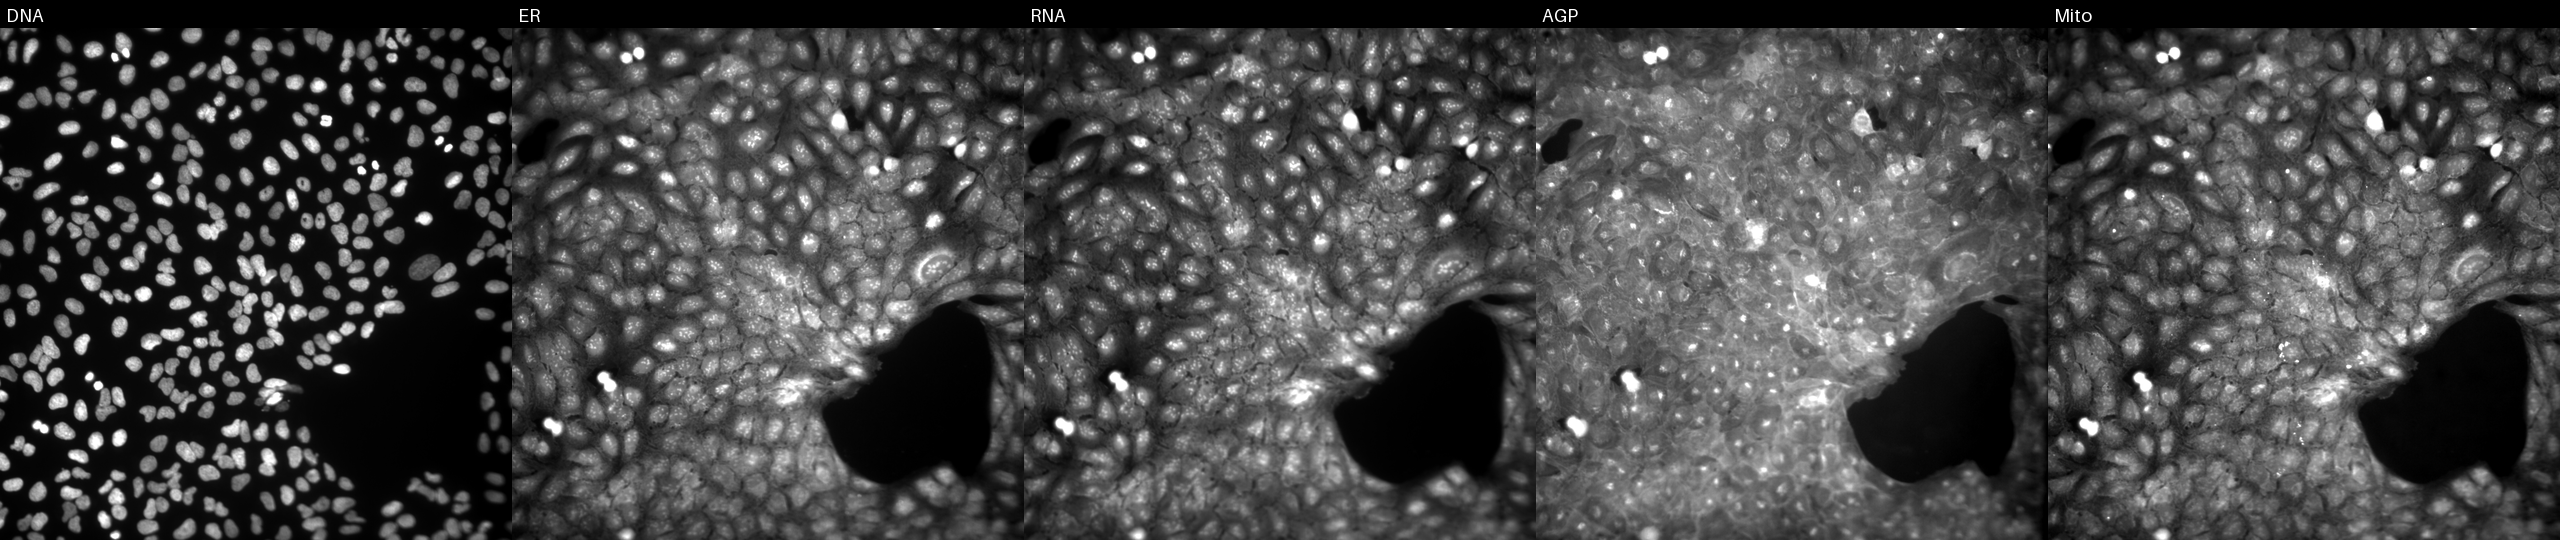
U2OS cells, Cell Painting assay, treated with a small-molecule compound (InChIKey XZPVFOMCNMUUGJ-UHFFFAOYSA-N) (JUMP id JCP2022_107083). The five panels, left to right, show Hoechst 33342, concanavalin A, SYTO 14, phalloidin and WGA, MitoTracker. Each panel is percentile-stretched 16-bit fluorescence.